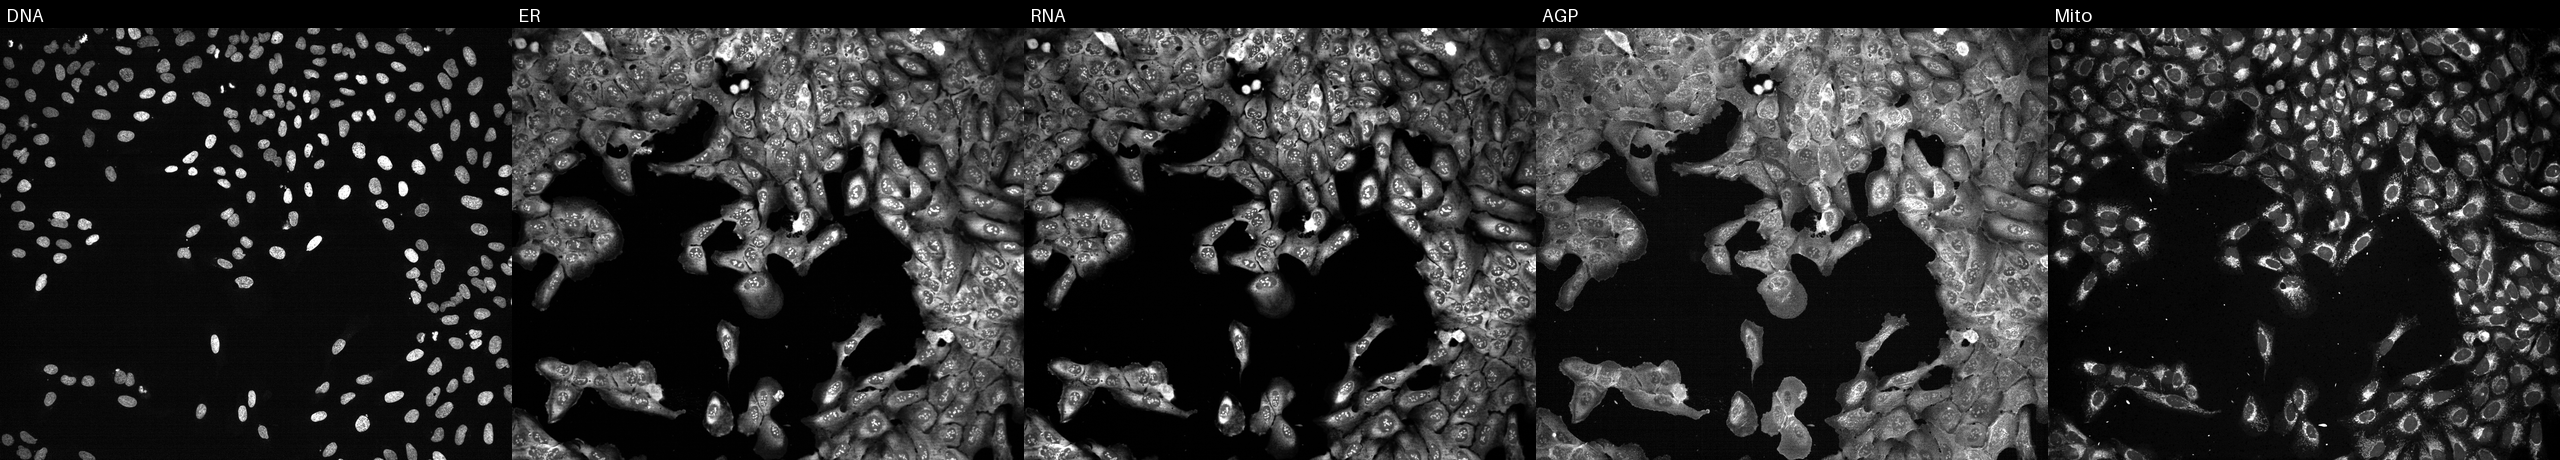
JUMP Cell Painting — CRISPR plate. U2OS cells CRISPR-edited to disrupt CCS (JUMP id JCP2022_801135). Panels show, left to right, Hoechst 33342, concanavalin A, SYTO 14, phalloidin and WGA, MitoTracker.